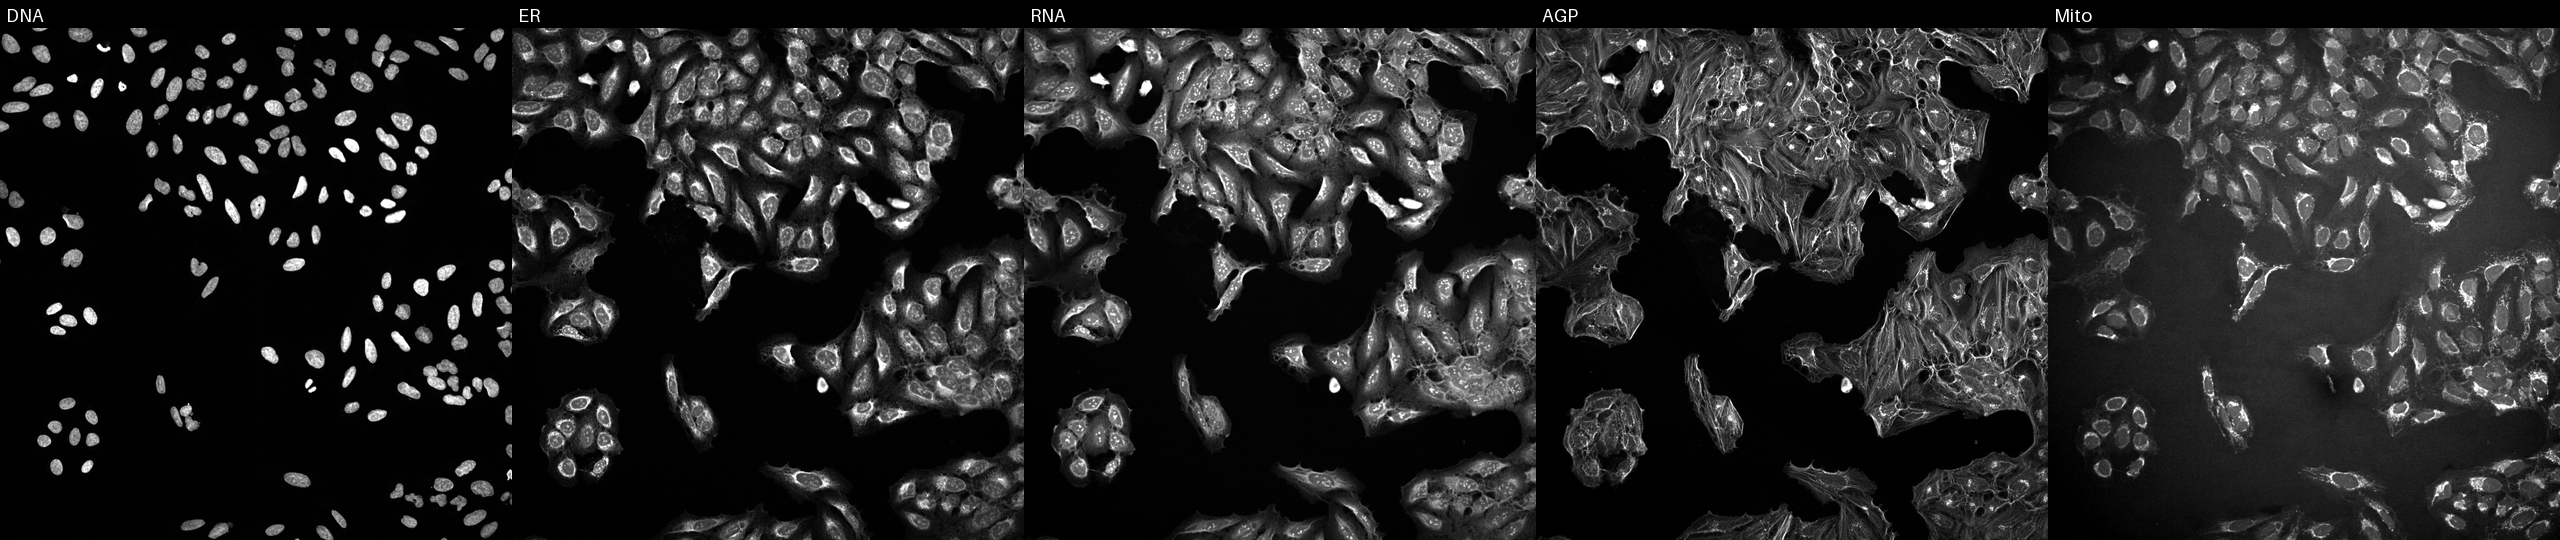
JUMP Cell Painting — COMPOUND plate. U2OS cells treated with a small-molecule compound (JUMP id JCP2022_004037). From left to right: DNA, ER, RNA, AGP, and Mito. Source 10, plate Dest210531-152324, well M04.